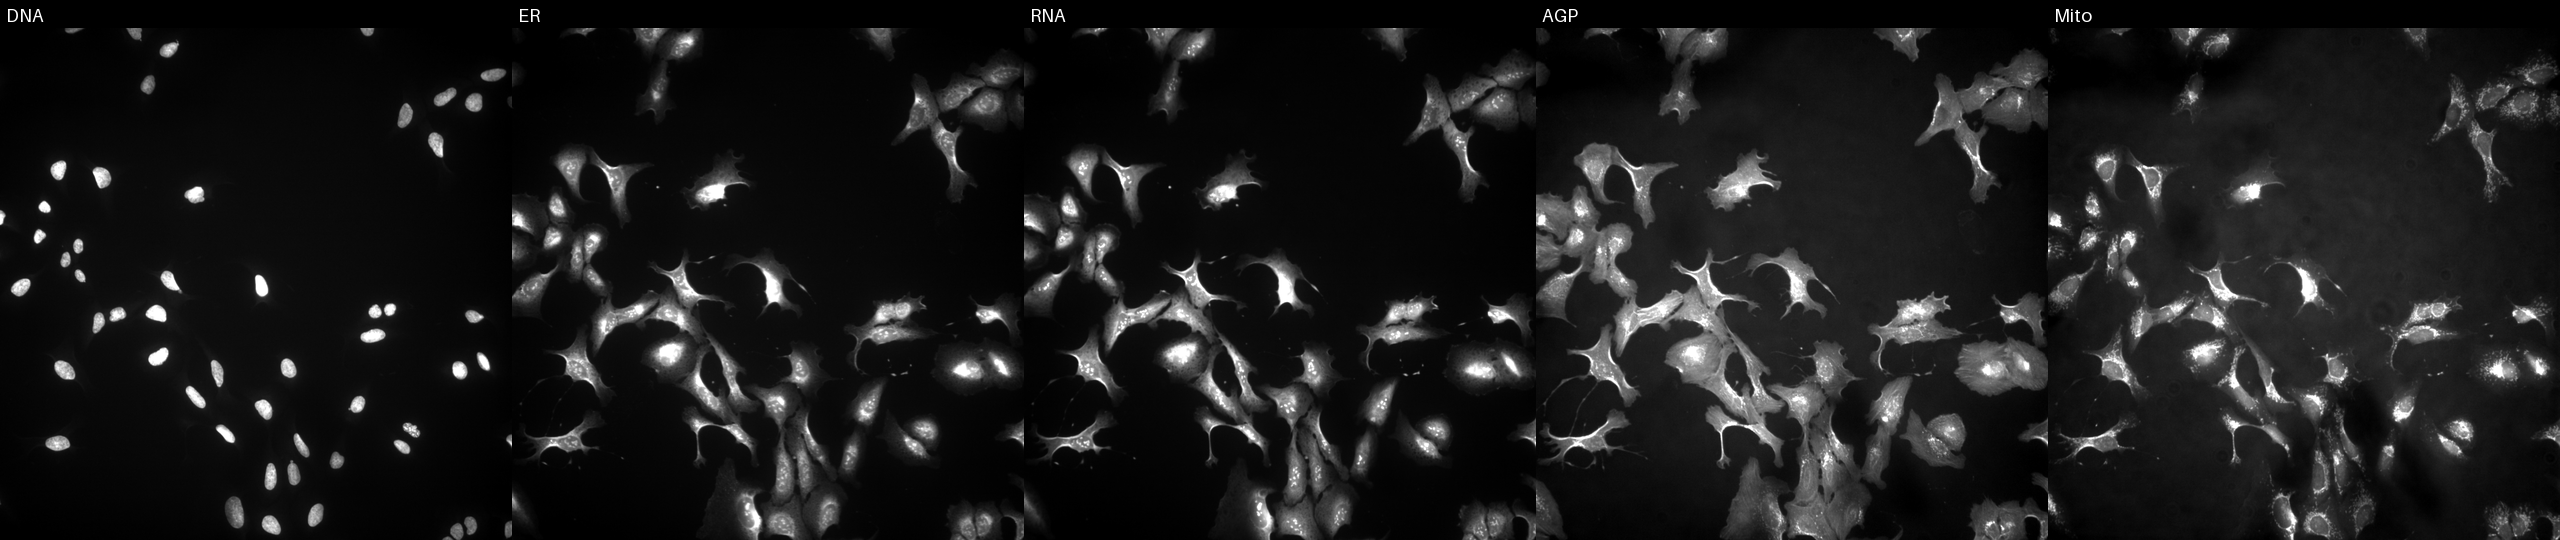
U2OS cells, Cell Painting assay, with CCDC83 overexpressed (ORF). The five panels, left to right, show DNA, ER, RNA, AGP, and Mito. Each panel is percentile-stretched 16-bit fluorescence.